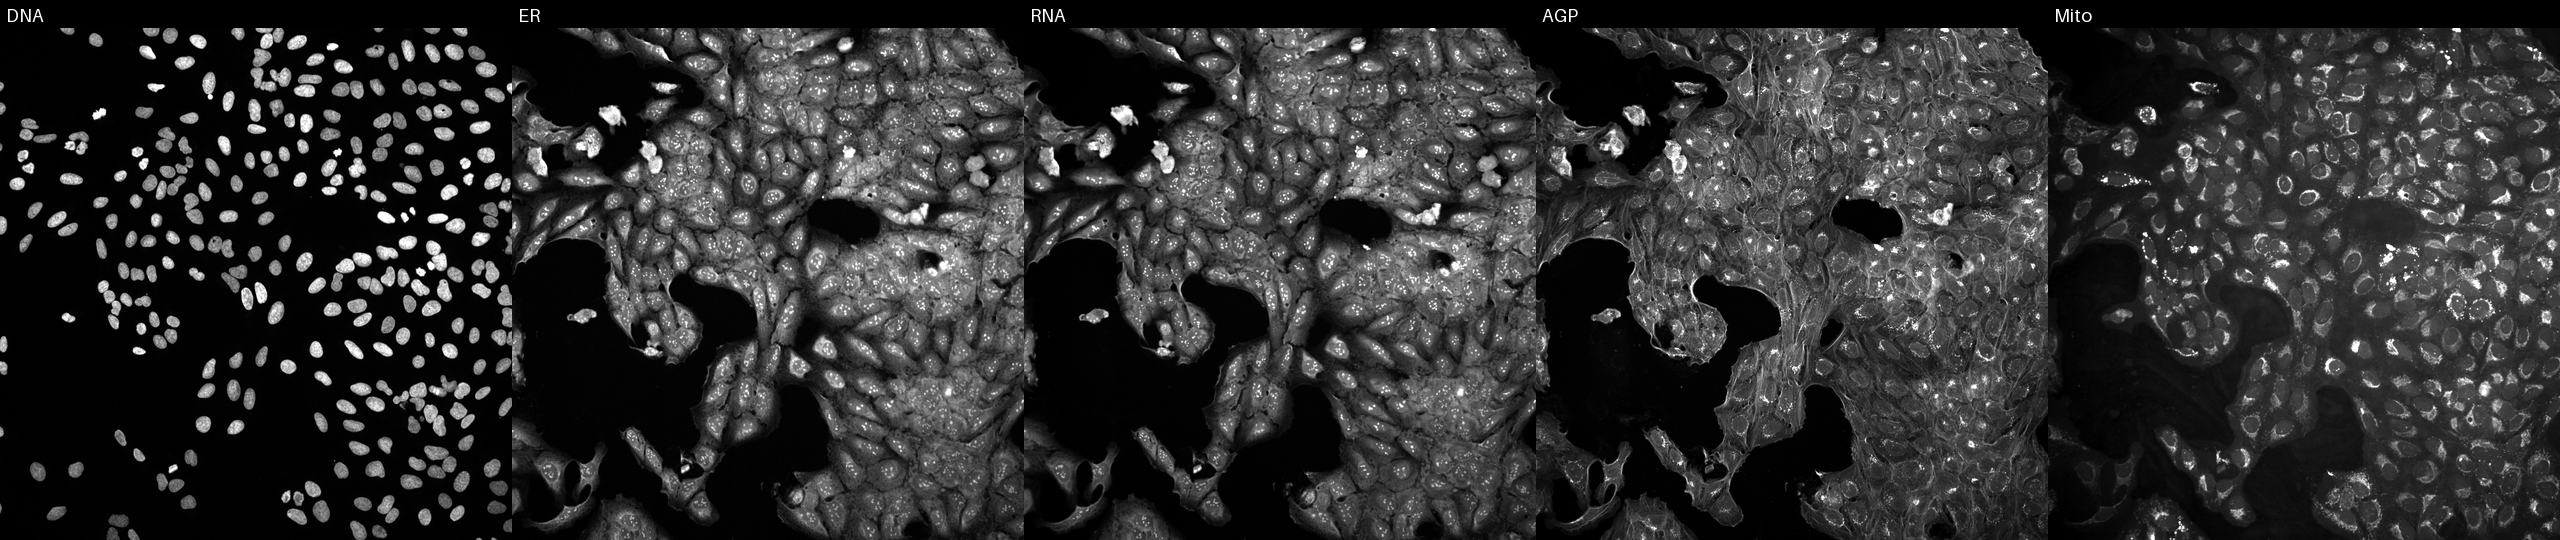
Channels (left→right): DNA (nuclei); ER (endoplasmic reticulum); RNA (nucleoli and cytoplasmic RNA); AGP (actin cytoskeleton, Golgi, and plasma membrane); Mito (mitochondria). U2OS osteosarcoma cells exposed to a small-molecule compound (InChIKey QYMAKTWHALBAAG-UHFFFAOYSA-N) [SMILES: Cn1cnc(S(=O)(=O)N2CCCN(C(=O)C3CCCC3)CC2)c1] (JUMP id JCP2022_076702). Cell Painting assay, JUMP-CP dataset.